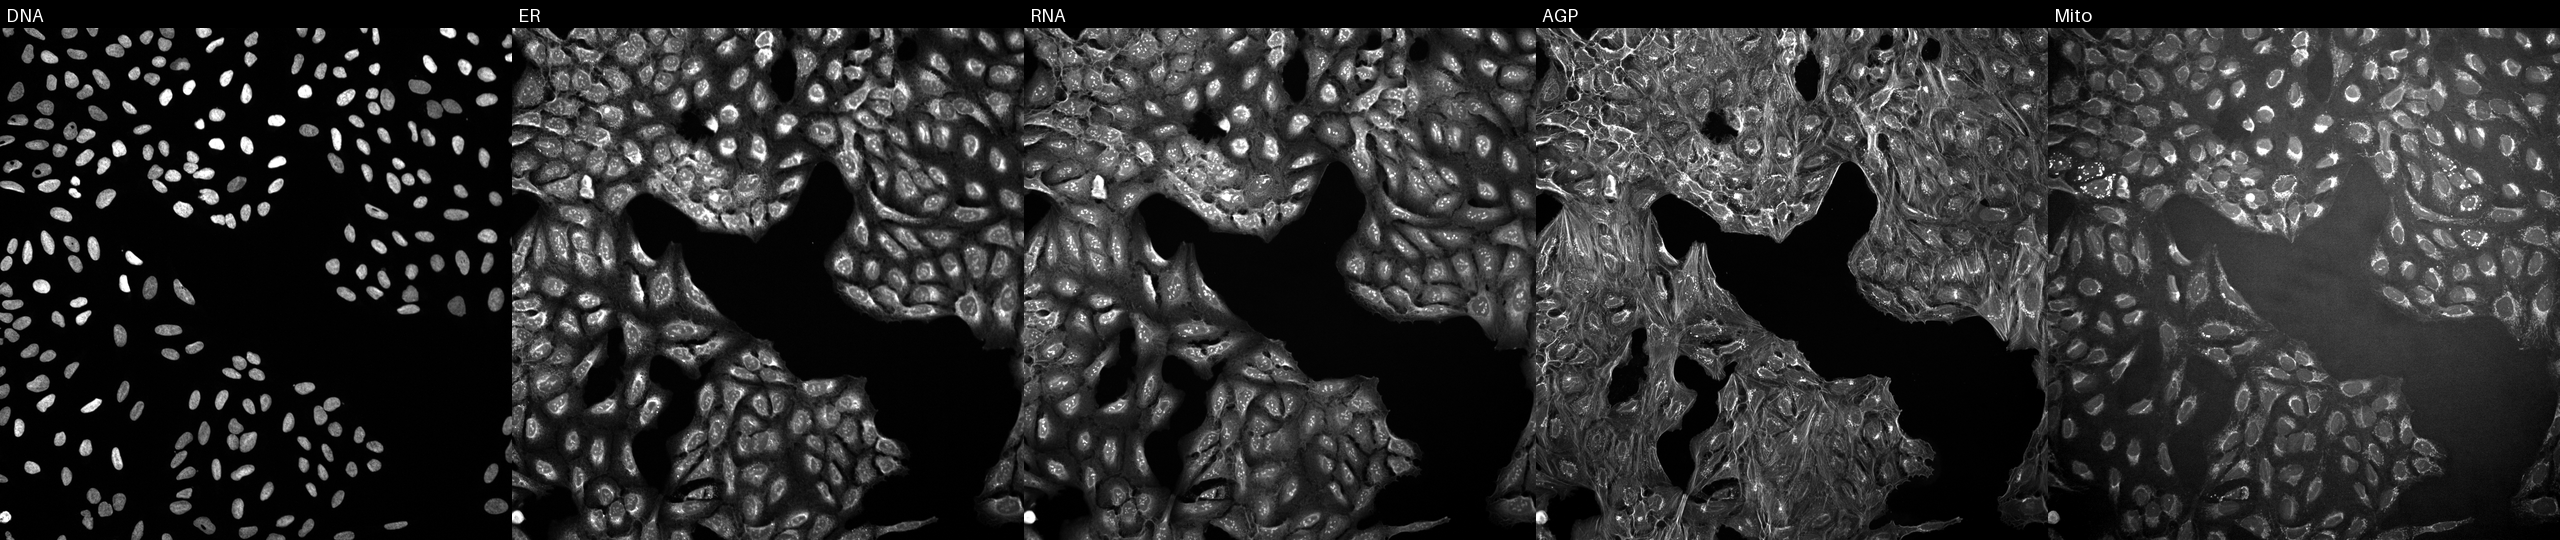
U2OS cells, Cell Painting assay, treated with a small-molecule compound (InChIKey MQMXXPJYUNUWRA-UHFFFAOYSA-N) (JUMP id JCP2022_055880). Panels show, left to right, Hoechst 33342, concanavalin A, SYTO 14, phalloidin and WGA, MitoTracker. Each panel is percentile-stretched 16-bit fluorescence.